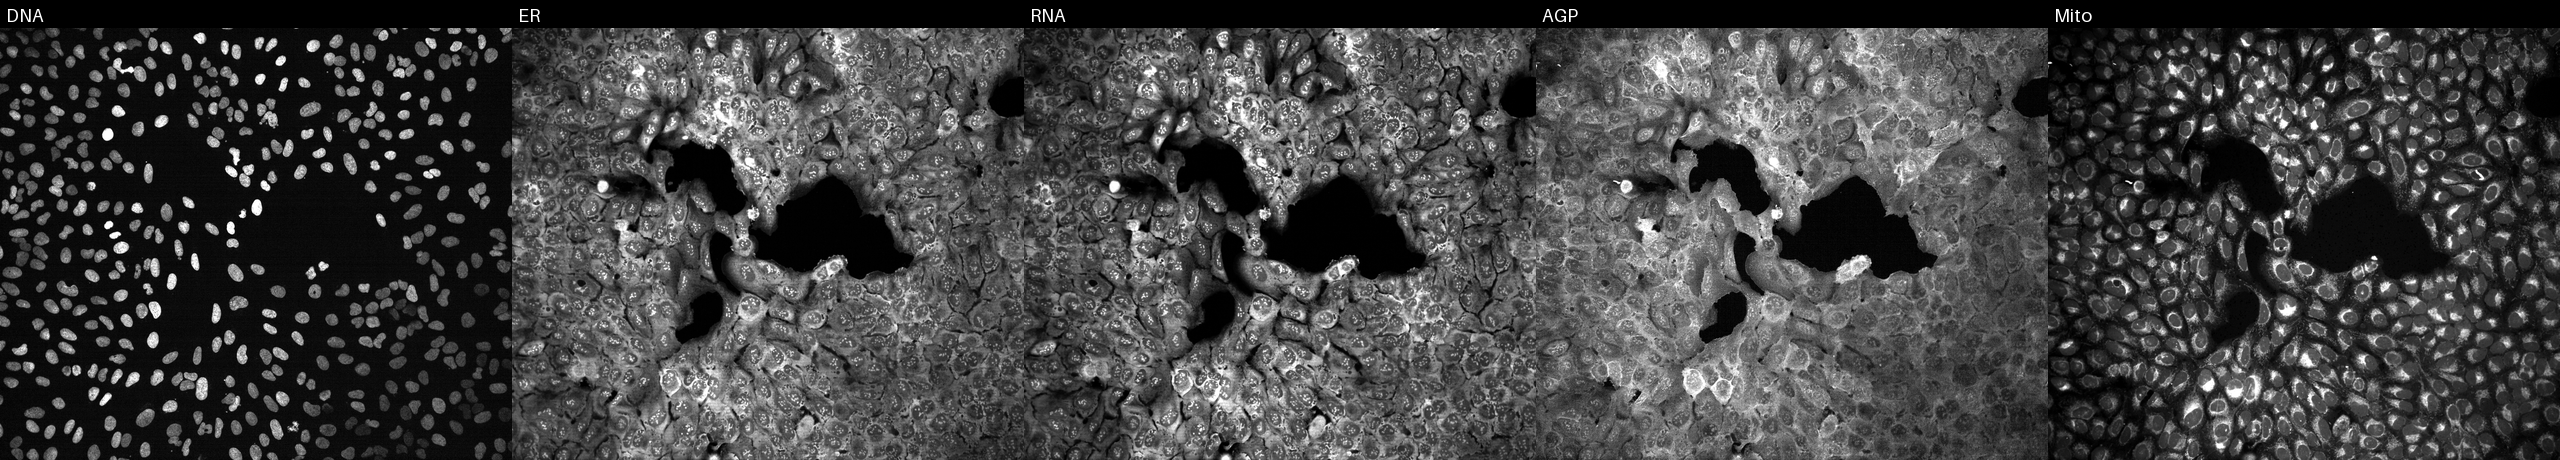
Channels (left→right): DNA, ER, RNA, AGP, and Mito. U2OS osteosarcoma cells with a non-targeting CRISPR guide (negative control) (JUMP id JCP2022_800002). Cell Painting assay, JUMP-CP dataset. Source 13, plate CP-CC9-R3-02, well L23.